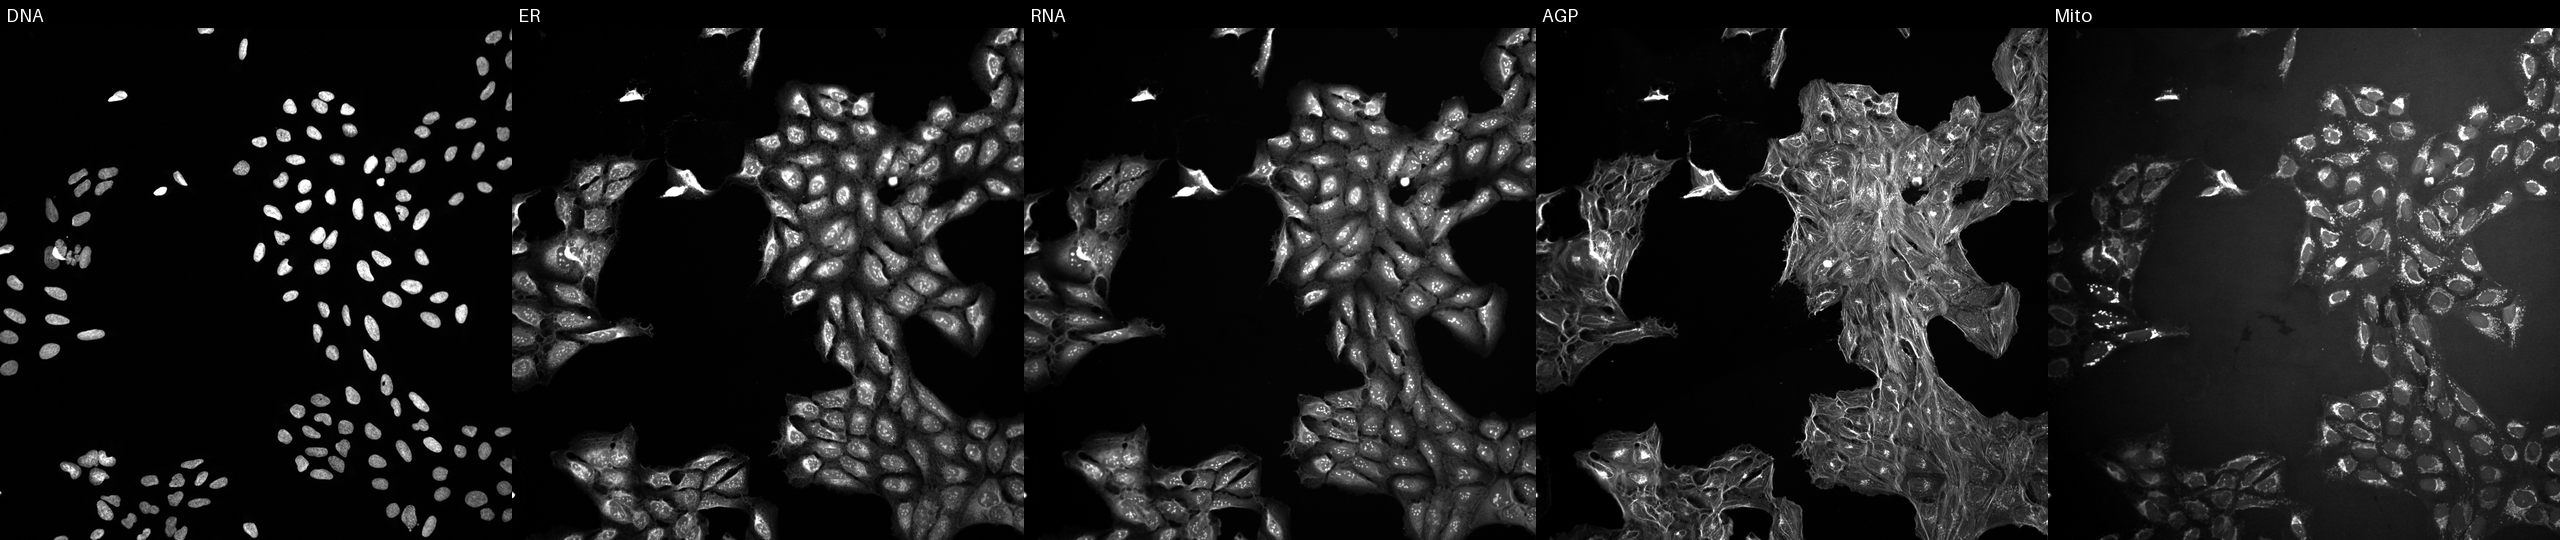
Five-channel Cell Painting image of U2OS cells perturbed with a small-molecule compound (InChIKey RRGUKTPIGVIEKM-UHFFFAOYSA-N) [SMILES: O=C1CCc2cc(OCCCCc3nnnn3C3CCCCC3)ccc2N1] (JUMP id JCP2022_080224). From left to right: DNA (nuclei); ER (endoplasmic reticulum); RNA (nucleoli and cytoplasmic RNA); AGP (actin cytoskeleton, Golgi, and plasma membrane); Mito (mitochondria).